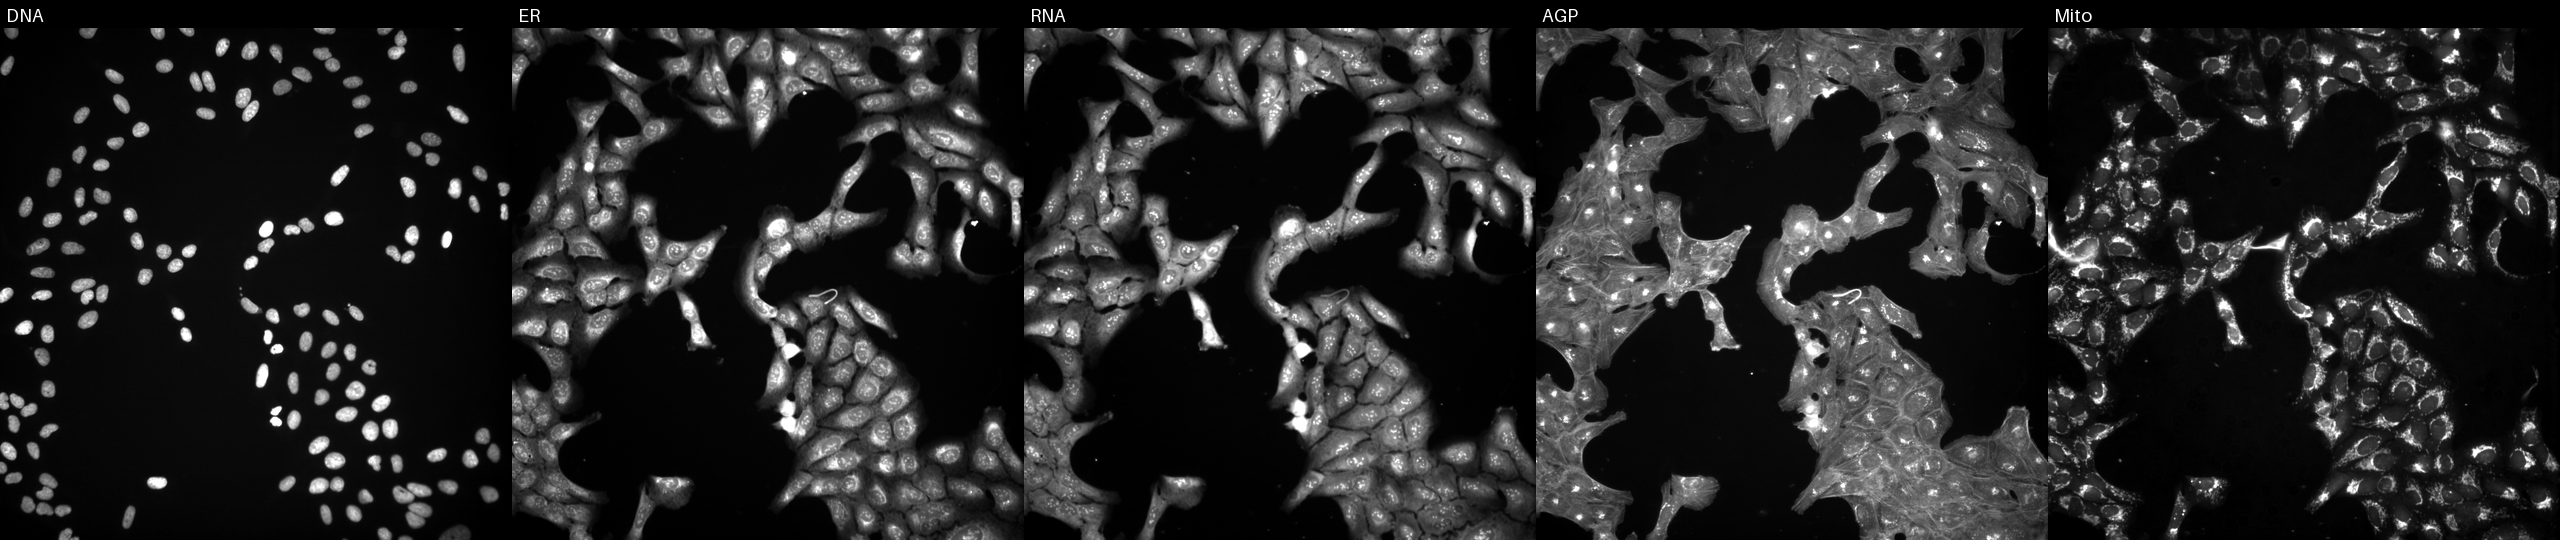
High-content fluorescence microscopy (Cell Painting). Cell line: U2OS. Perturbation: treated with a small-molecule compound. The five panels, left to right, show DNA, ER, RNA, AGP, and Mito.